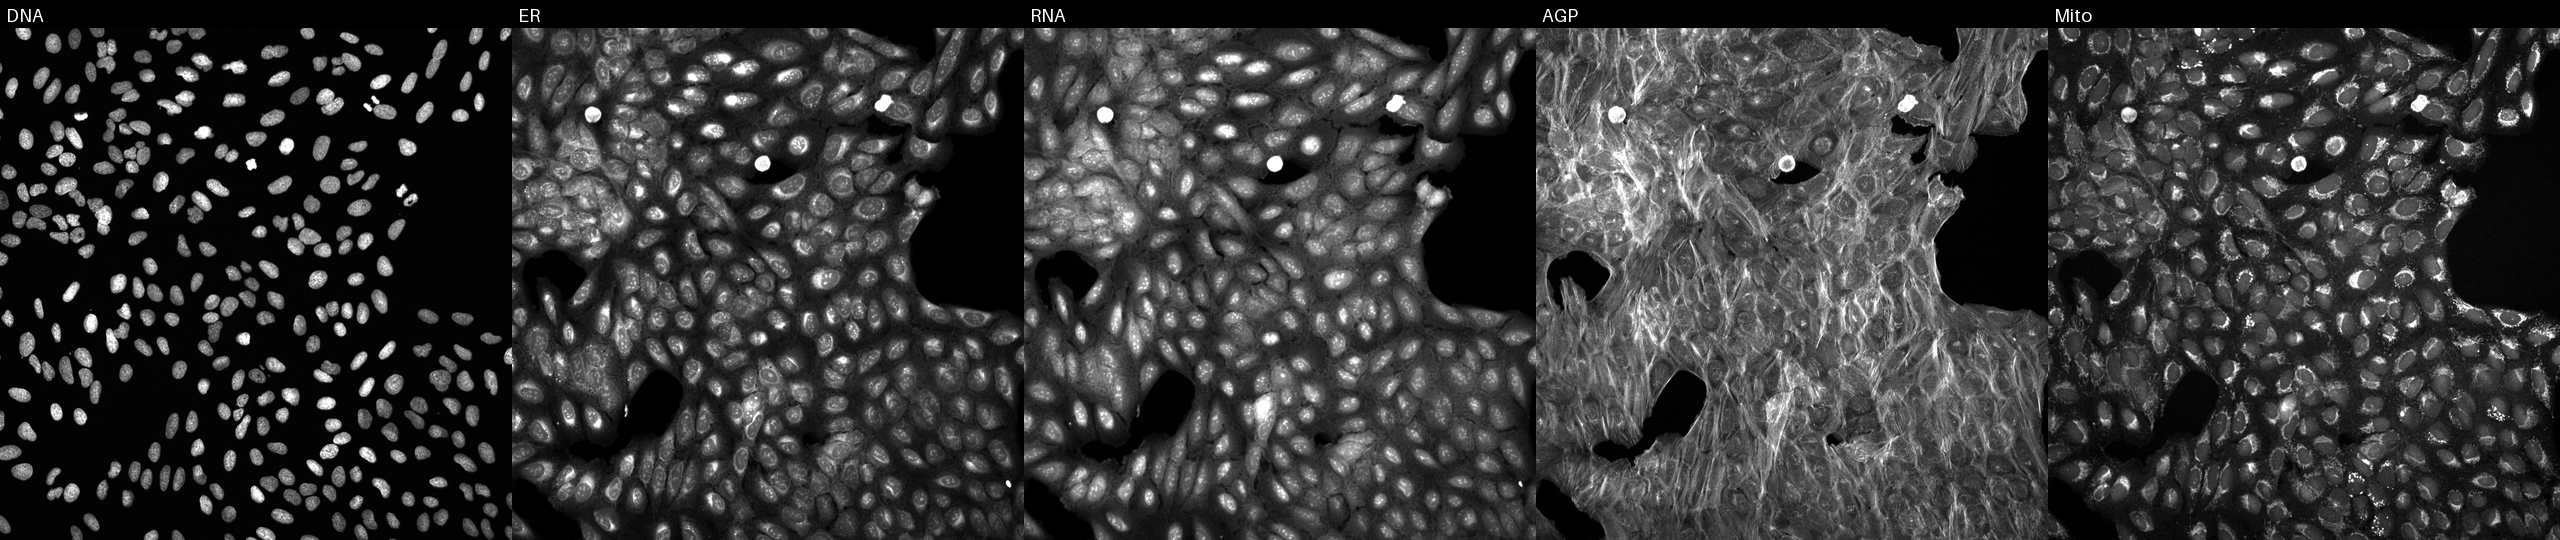
Five-channel Cell Painting image of U2OS cells exposed to DMSO alone as a negative control (JUMP id JCP2022_033924). From left to right: DNA (nuclei); ER (endoplasmic reticulum); RNA (nucleoli and cytoplasmic RNA); AGP (actin cytoskeleton, Golgi, and plasma membrane); Mito (mitochondria).